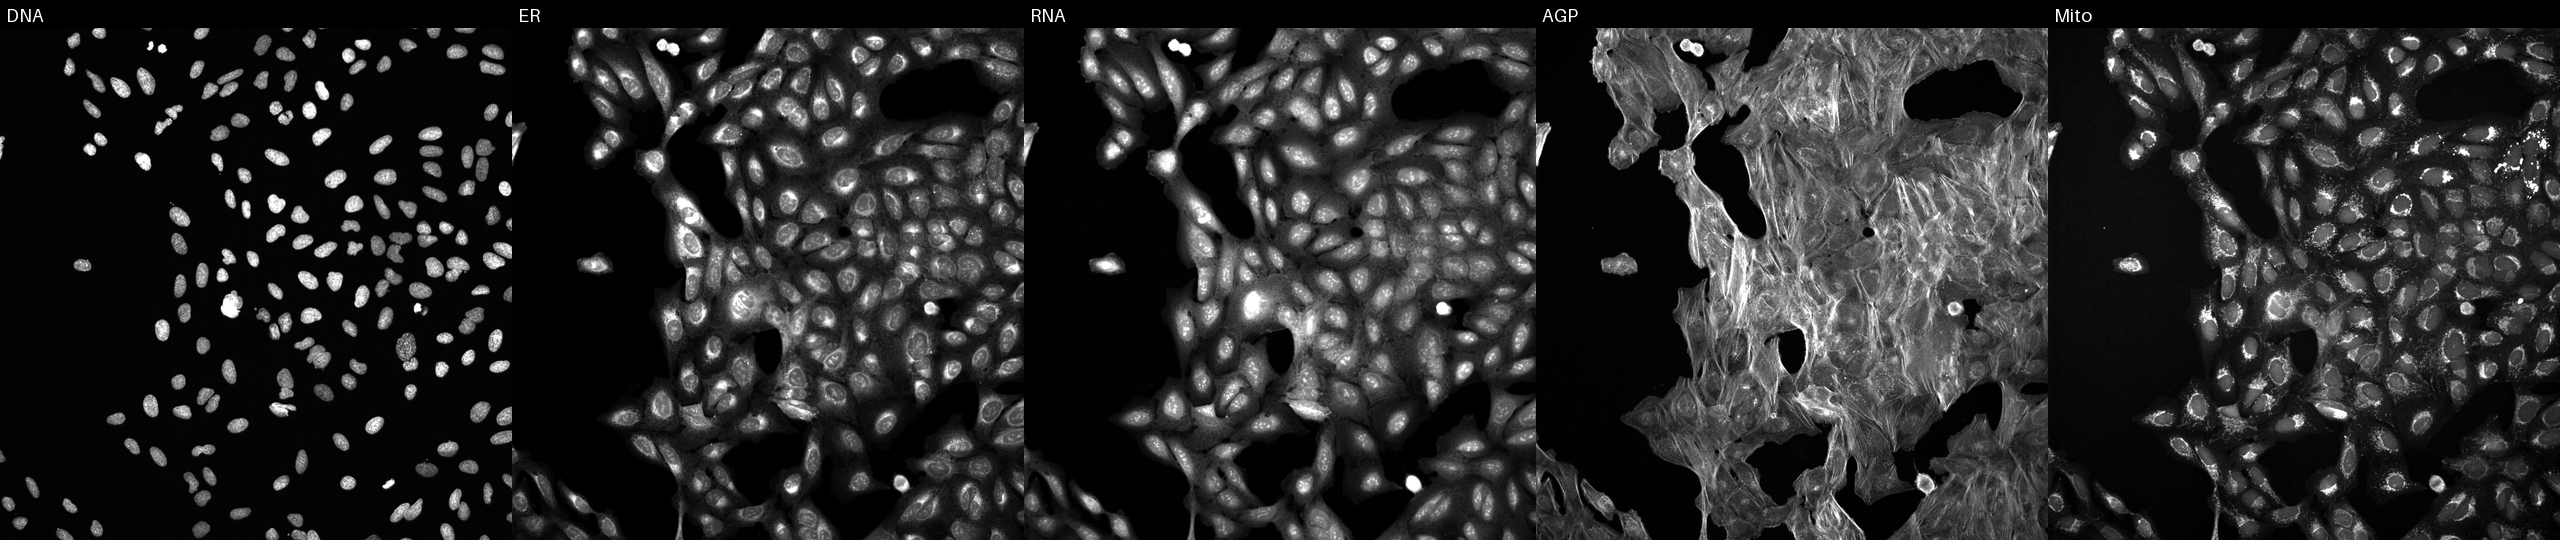
JUMP Cell Painting — TARGET2 plate. U2OS cells treated with DMSO vehicle only (negative control) (JUMP id JCP2022_033924). Channels (left→right): Hoechst 33342, concanavalin A, SYTO 14, phalloidin and WGA, MitoTracker.